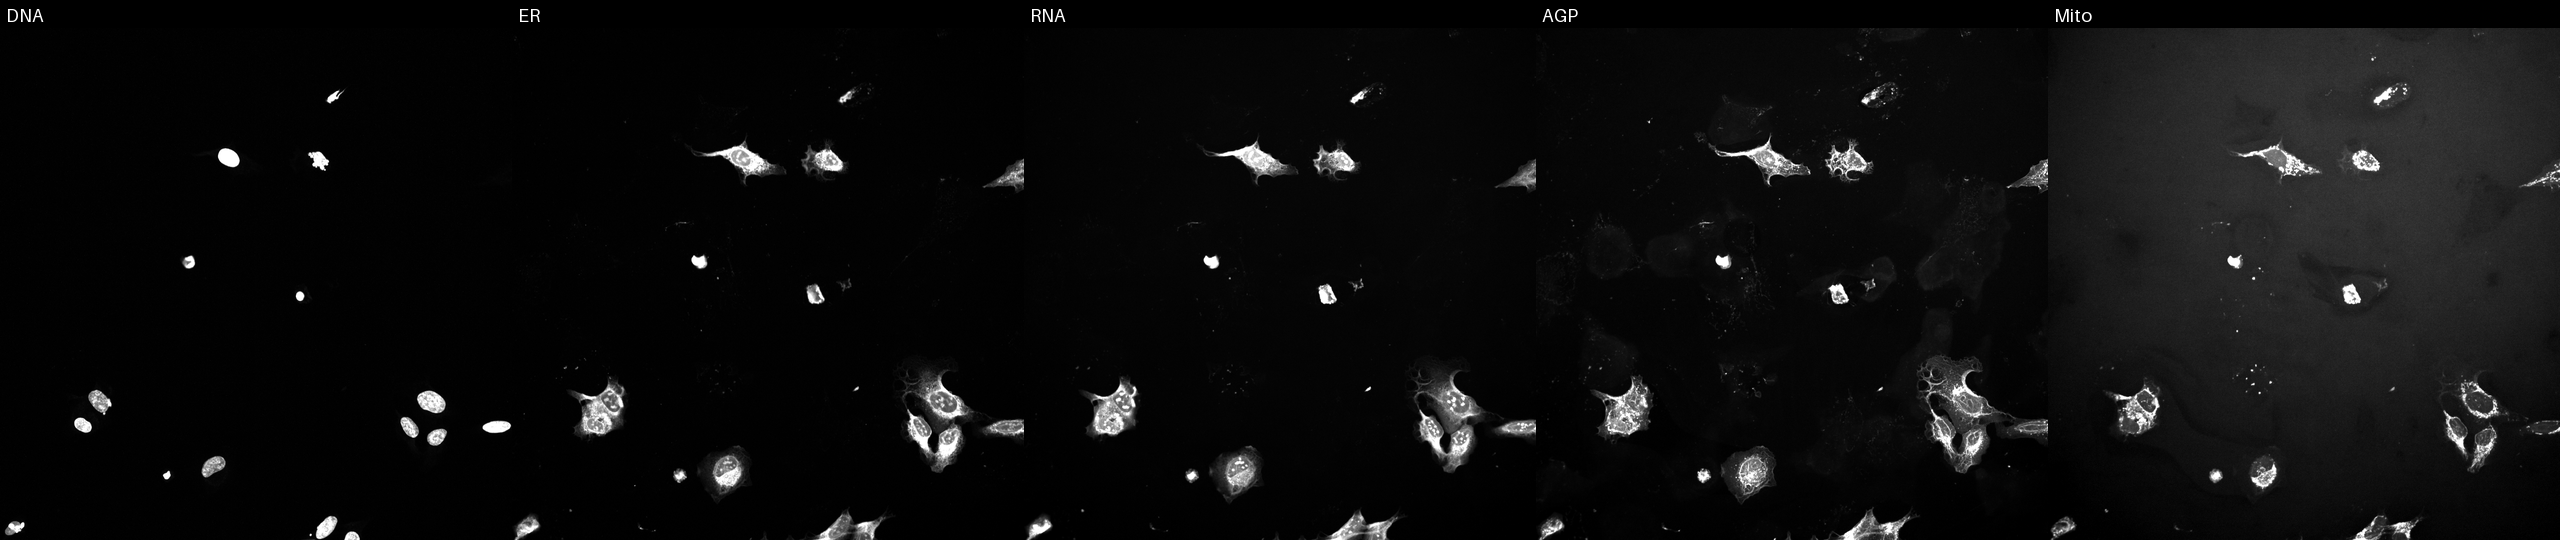
High-content fluorescence microscopy (Cell Painting). Cell line: U2OS. Perturbation: treated with a small-molecule compound (InChIKey XQVVPGYIWAGRNI-UHFFFAOYSA-N) (JUMP id JCP2022_105442). The five panels, left to right, show DNA, ER, RNA, AGP, and Mito.